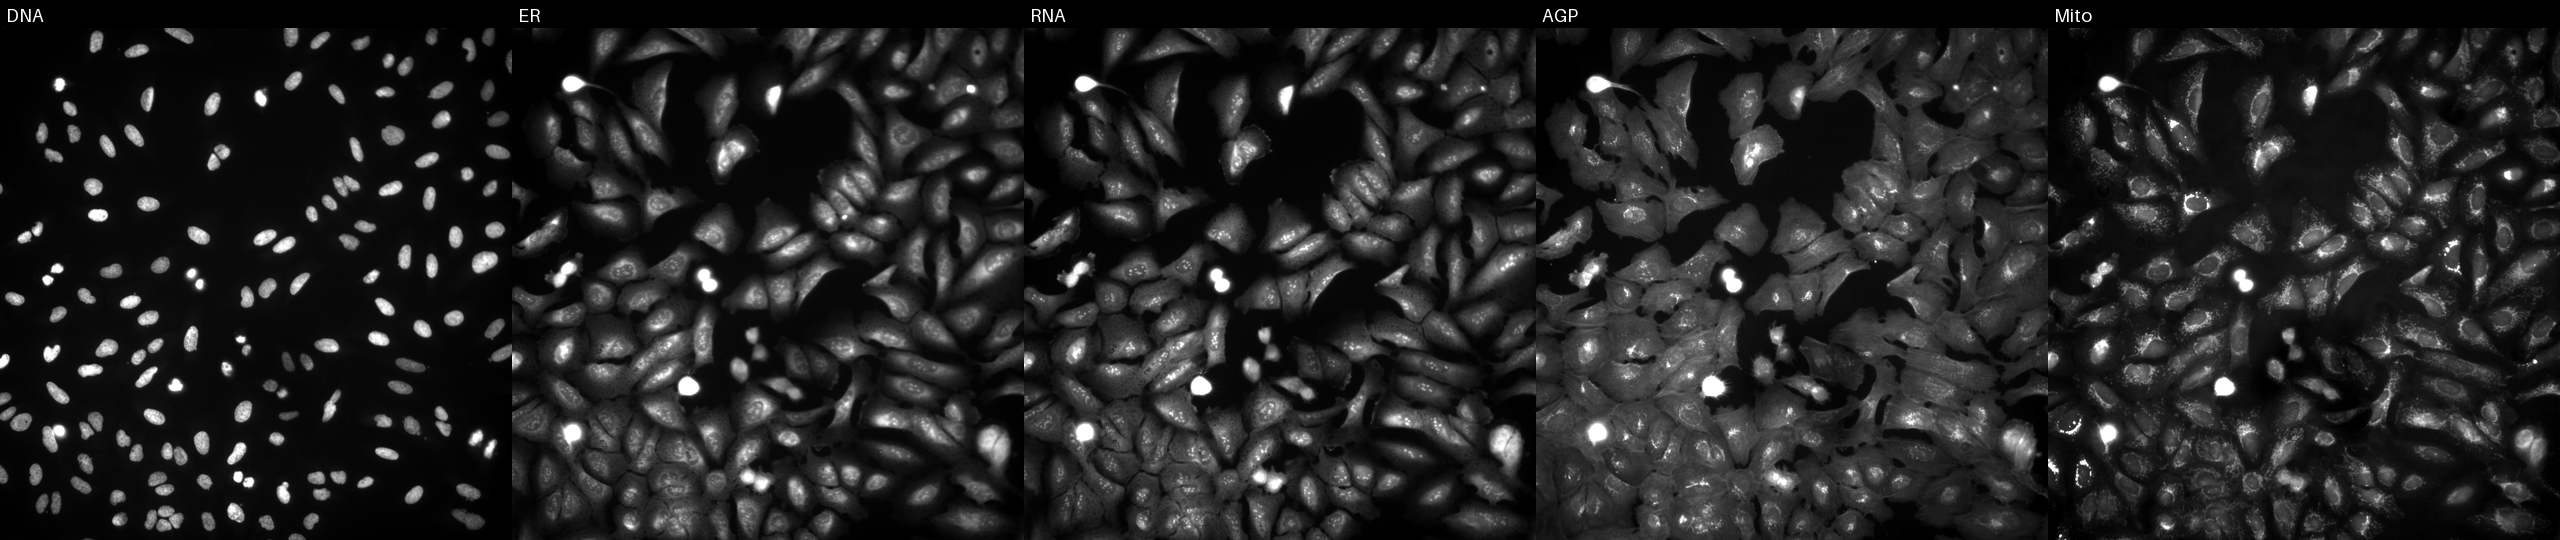
This image strip shows the five Cell Painting channels for a single field of U2OS cells with TMCO4 overexpressed (ORF). Panels show, left to right, DNA (nuclei); ER (endoplasmic reticulum); RNA (nucleoli and cytoplasmic RNA); AGP (actin cytoskeleton, Golgi, and plasma membrane); Mito (mitochondria).